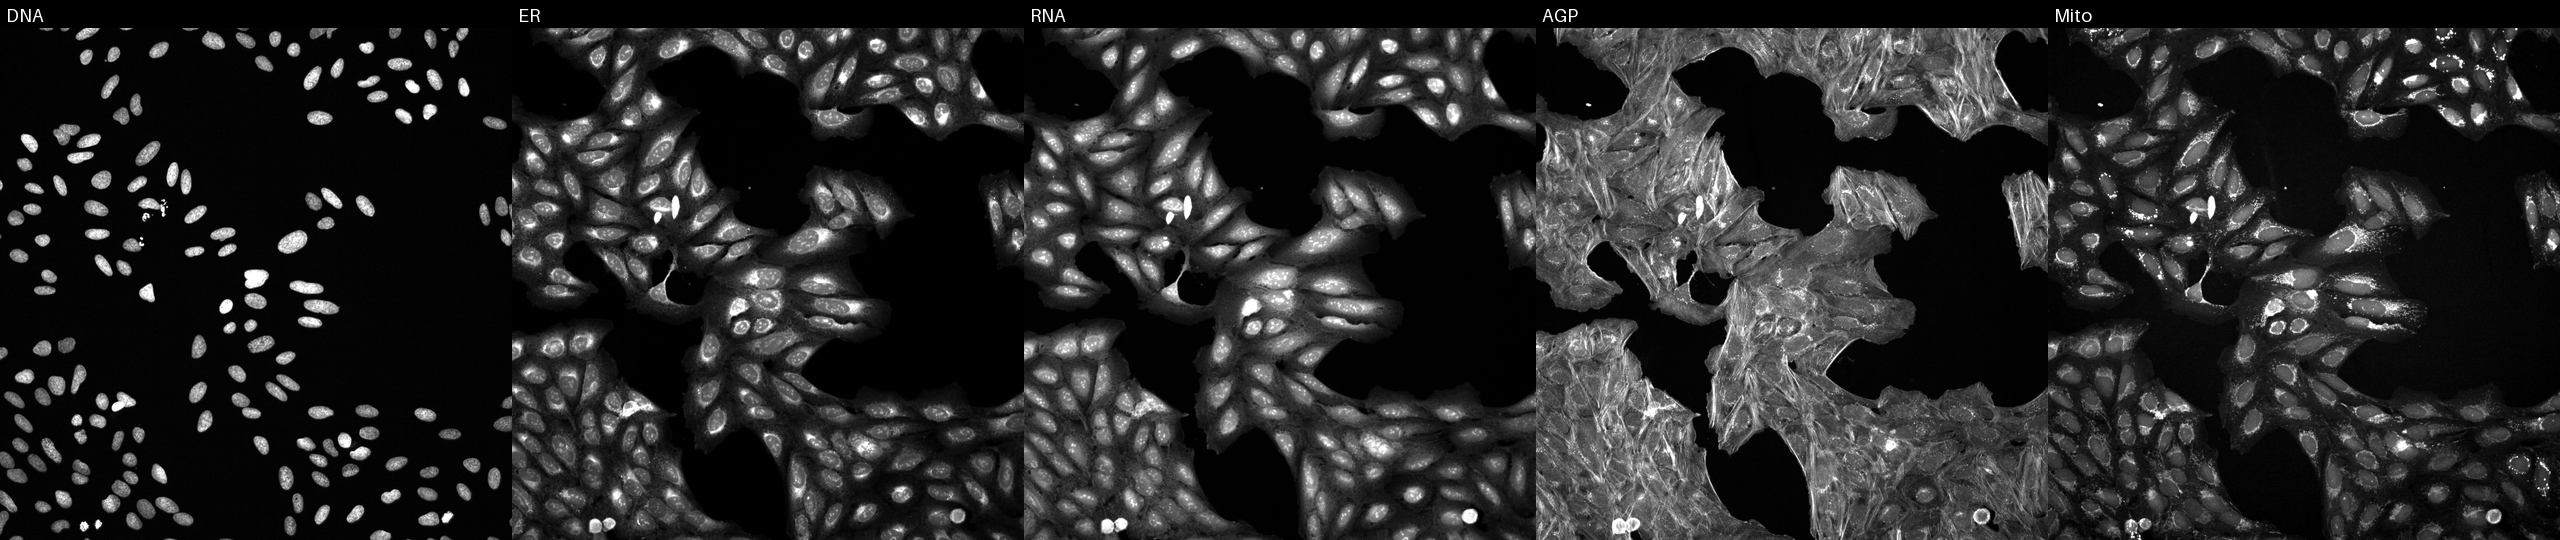
JUMP Cell Painting — TARGET2 plate. U2OS cells treated with a small-molecule compound (InChIKey QHKYPYXTTXKZST-UHFFFAOYSA-N) [SMILES: Oc1ccc(-c2nc(-c3ccc(F)cc3)c(-c3ccncc3)[nH]2)cc1] (JUMP id JCP2022_073458). Channels (left→right): DNA (nuclei); ER (endoplasmic reticulum); RNA (nucleoli and cytoplasmic RNA); AGP (actin cytoskeleton, Golgi, and plasma membrane); Mito (mitochondria).